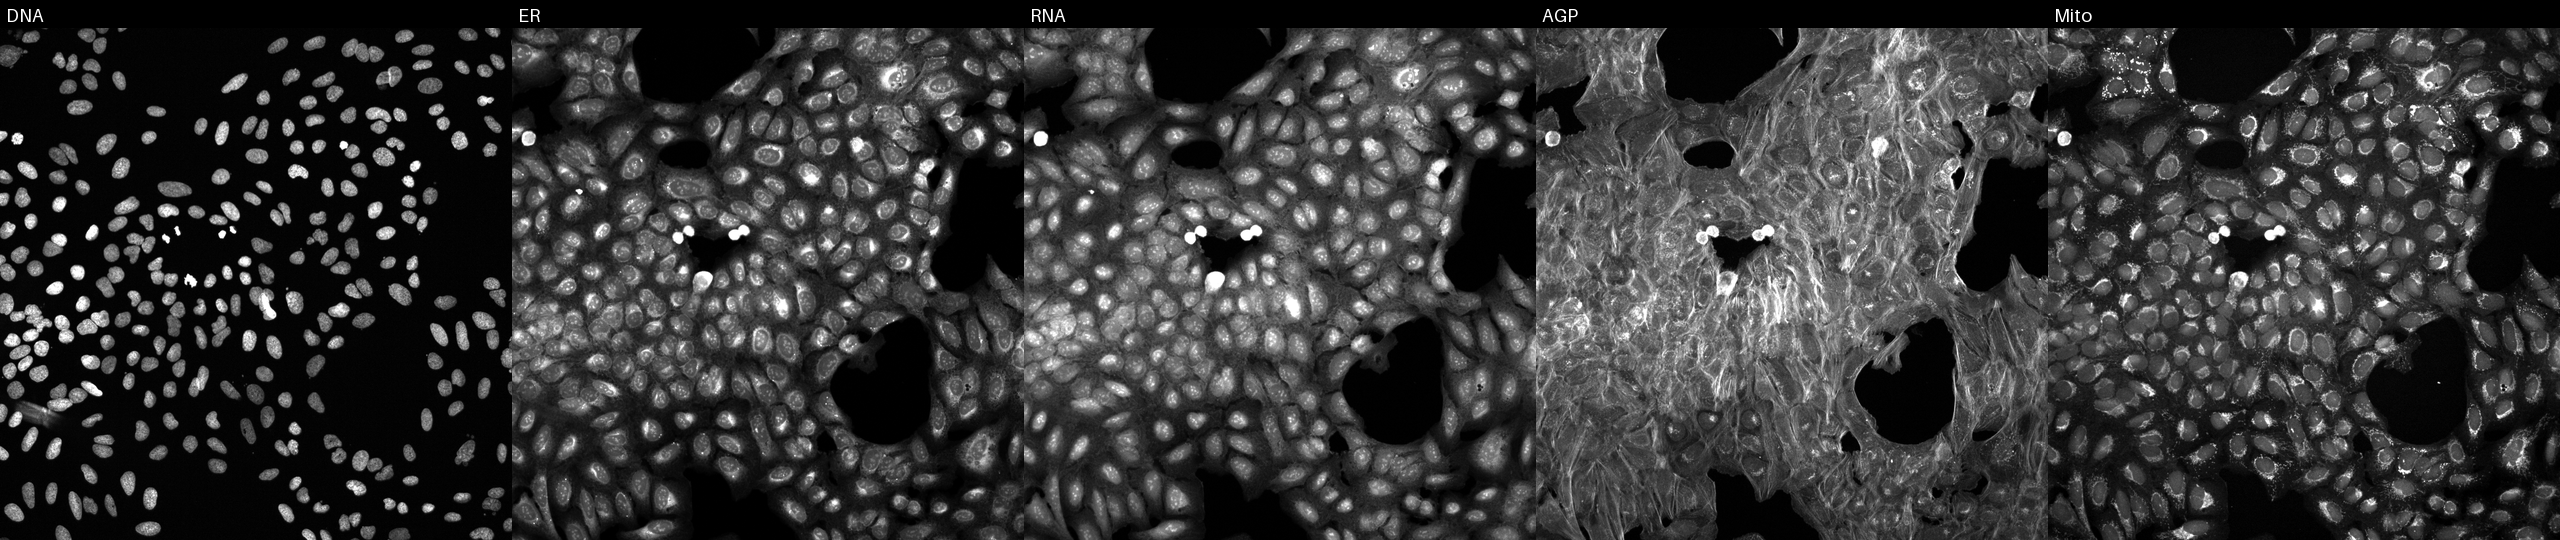
High-content fluorescence microscopy (Cell Painting). Cell line: U2OS. Perturbation: exposed to DMSO alone as a negative control. Channels (left→right): DNA (nuclei); ER (endoplasmic reticulum); RNA (nucleoli and cytoplasmic RNA); AGP (actin cytoskeleton, Golgi, and plasma membrane); Mito (mitochondria).